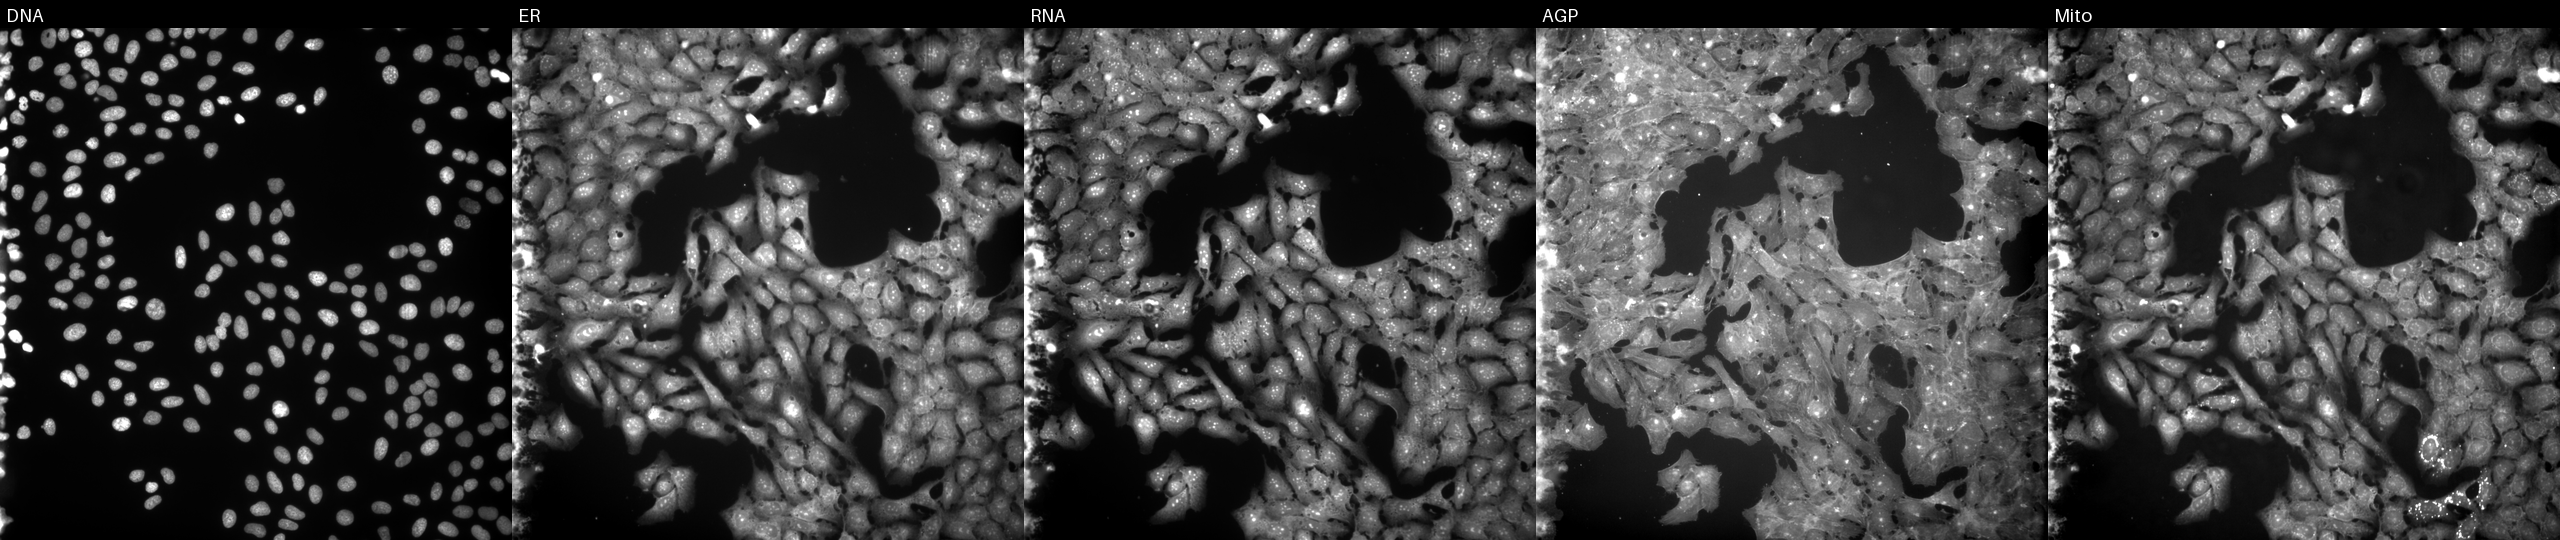
JUMP Cell Painting — COMPOUND plate. U2OS cells treated with FK-866 (positive-control compound) (JUMP id JCP2022_046054). The five panels, left to right, show Hoechst 33342, concanavalin A, SYTO 14, phalloidin and WGA, MitoTracker. Source 9, plate GR00003381, well D25.